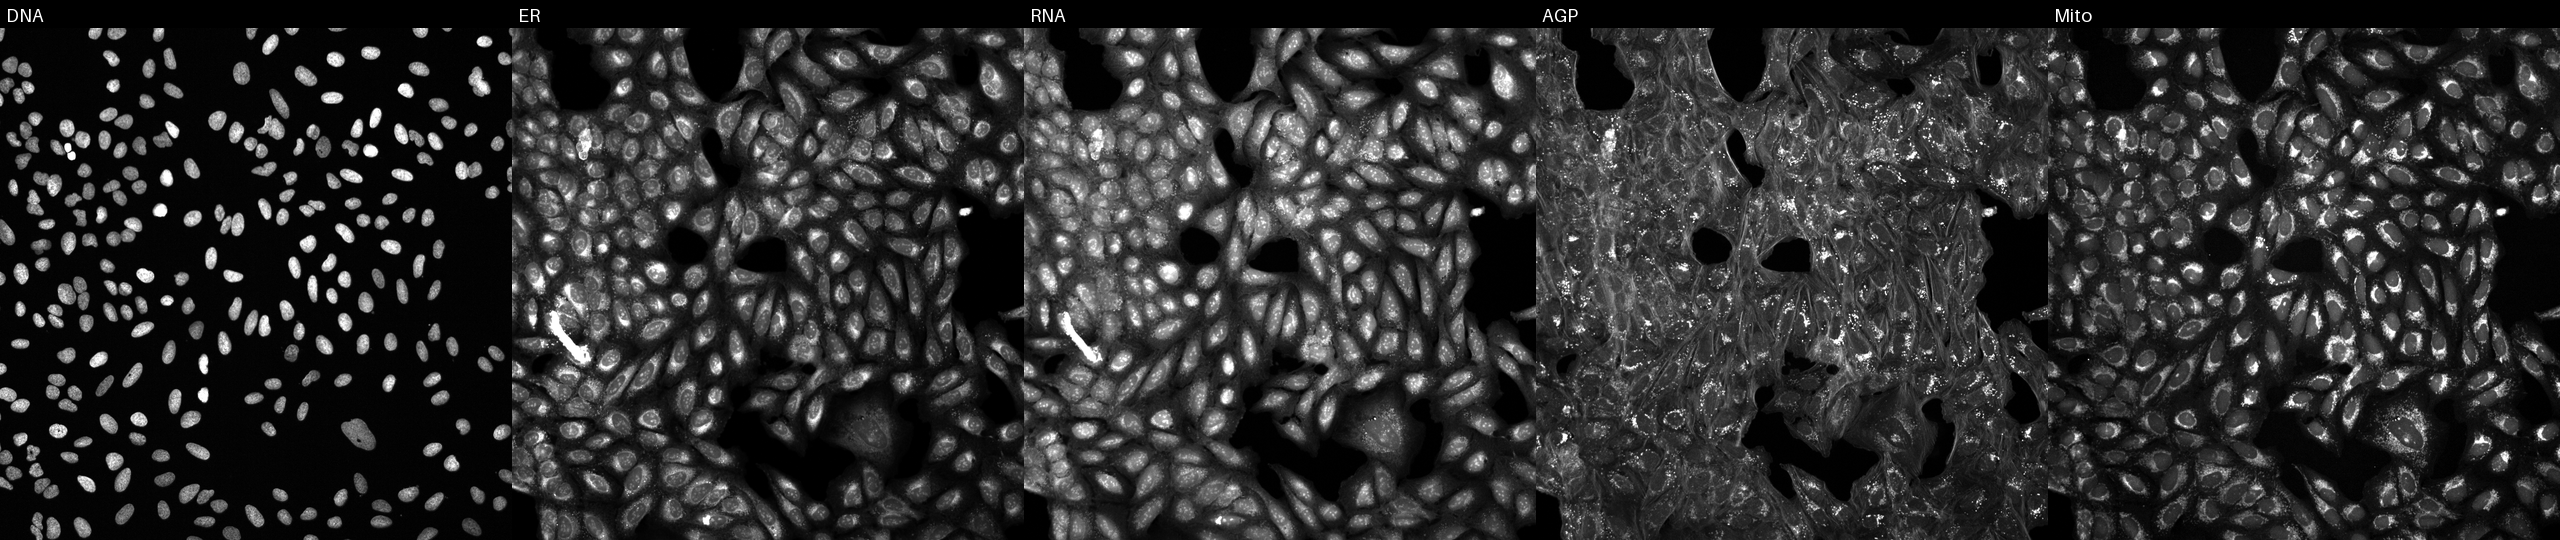
This image strip shows the five Cell Painting channels for a single field of U2OS cells perturbed with a small-molecule compound (JUMP id JCP2022_014367). From left to right: DNA (nuclei); ER (endoplasmic reticulum); RNA (nucleoli and cytoplasmic RNA); AGP (actin cytoskeleton, Golgi, and plasma membrane); Mito (mitochondria).